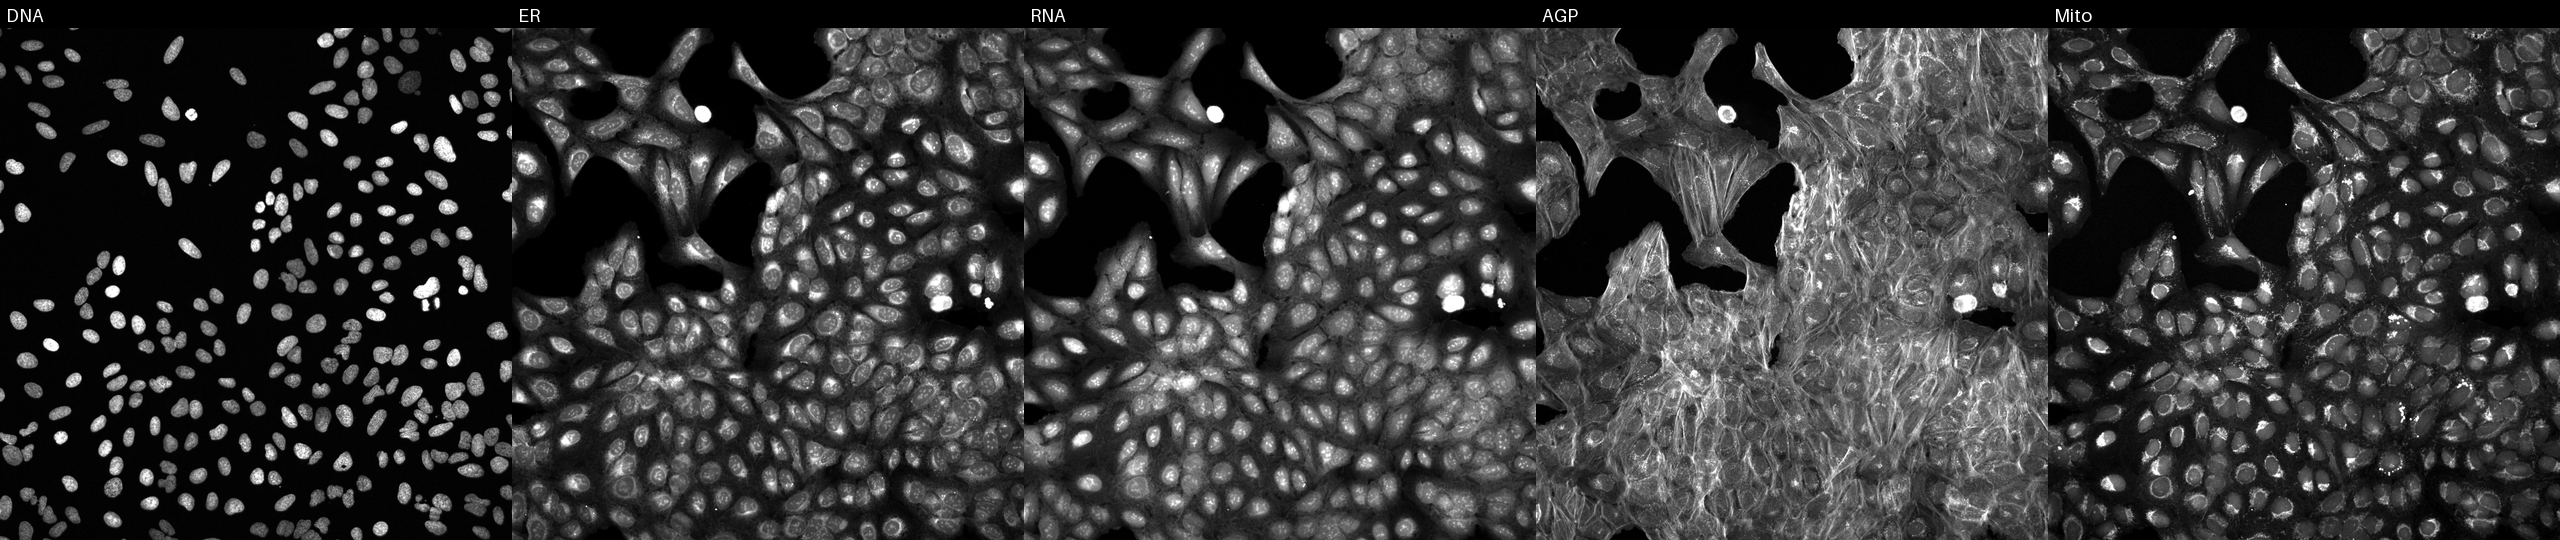
Five-channel Cell Painting image of U2OS cells exposed to DMSO alone as a negative control (JUMP id JCP2022_033924). Panels show, left to right, DNA, ER, RNA, AGP, and Mito. Source 6, plate 110000294901, well L23.